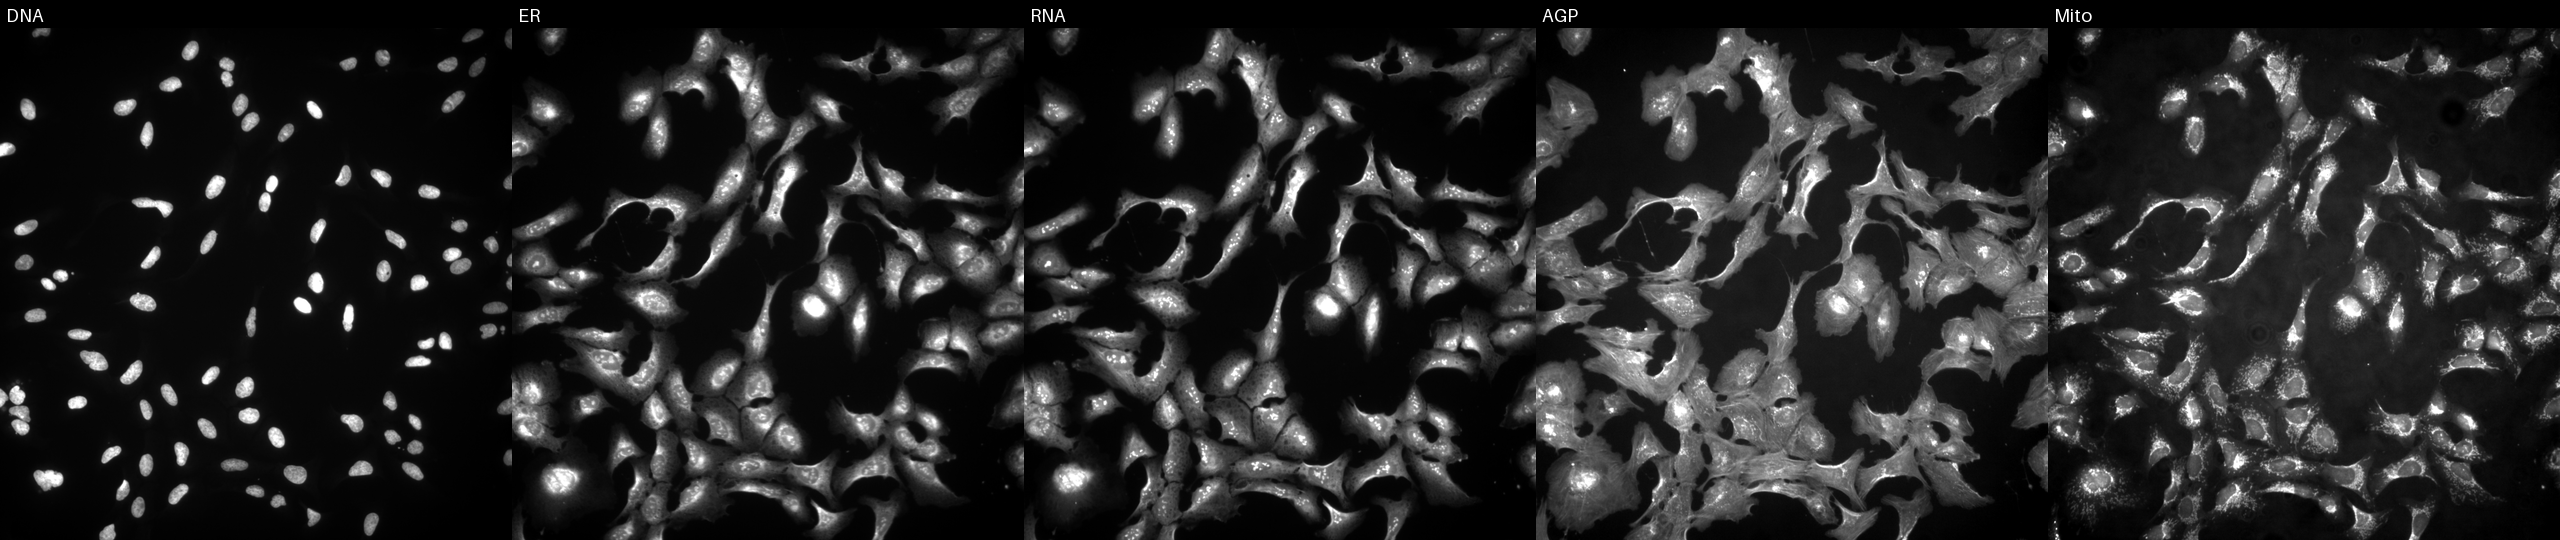
This image strip shows the five Cell Painting channels for a single field of U2OS cells overexpressing EIF1B via ORF transduction. The five panels, left to right, show DNA, ER, RNA, AGP, and Mito. Source 4, plate BR00123509, well P16.